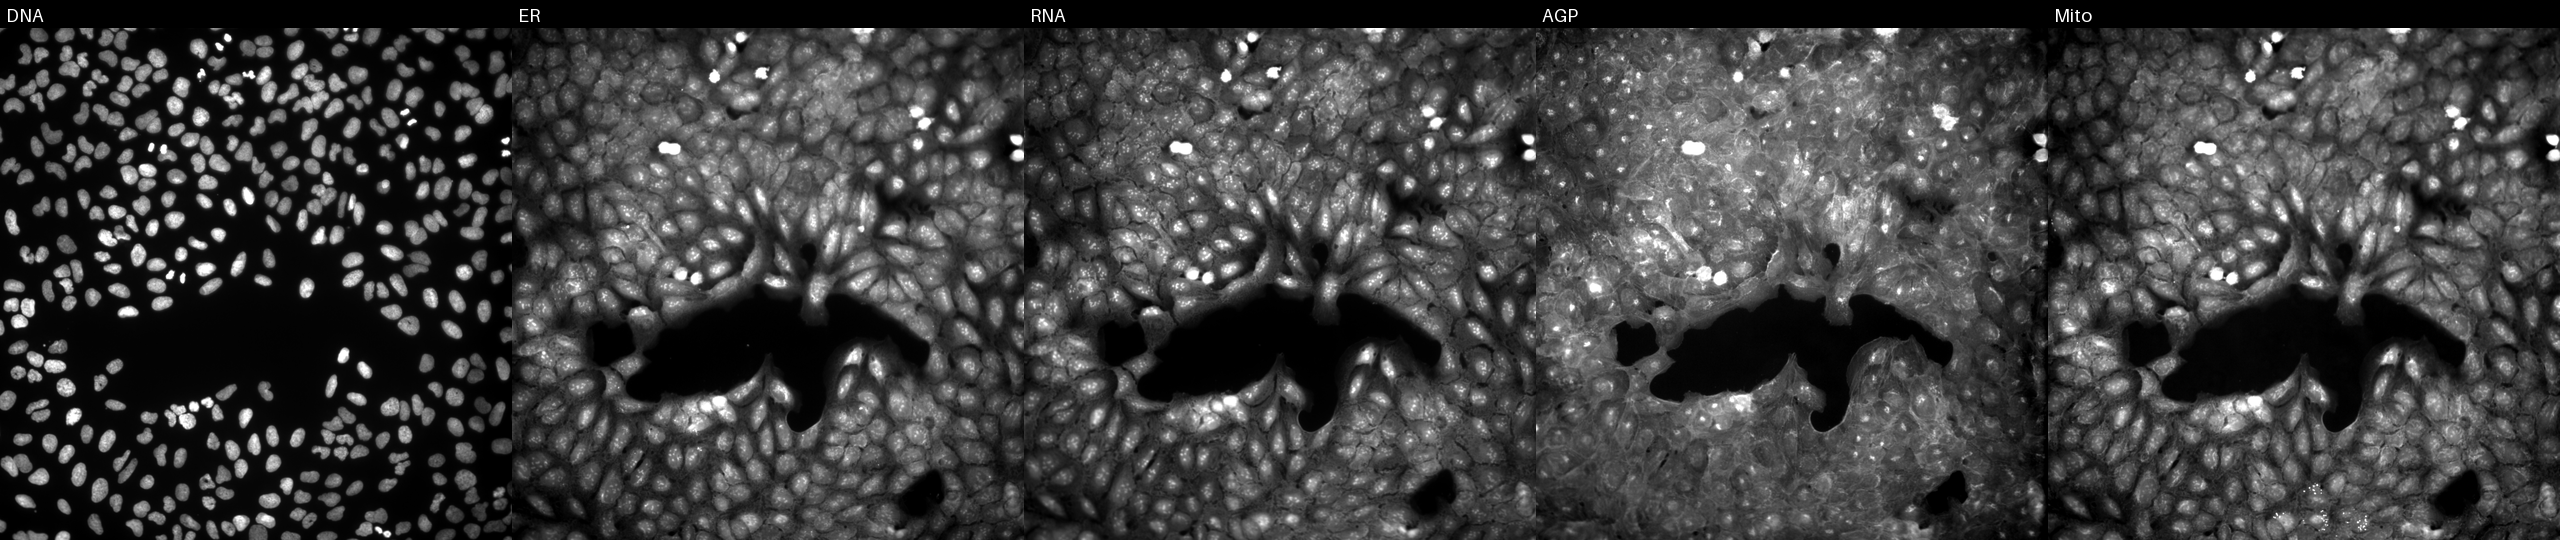
Five-channel Cell Painting image of U2OS cells treated with DMSO vehicle only (negative control). The five panels, left to right, show DNA, ER, RNA, AGP, and Mito.